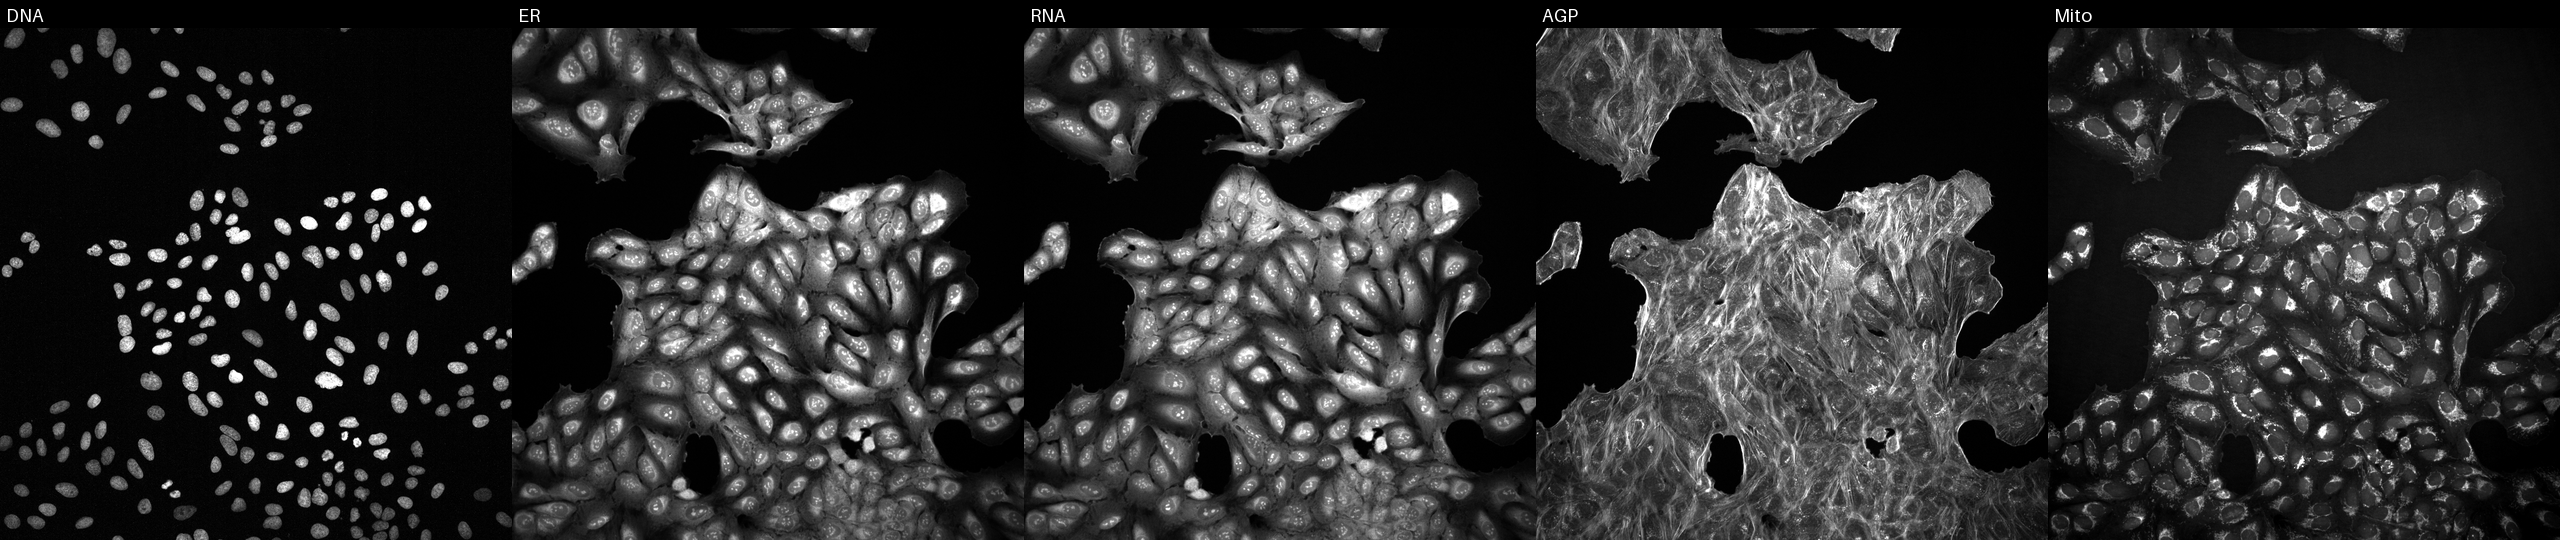
This image strip shows the five Cell Painting channels for a single field of U2OS cells treated with DMSO vehicle only (negative control) (JUMP id JCP2022_033924). Channels (left→right): DNA, ER, RNA, AGP, and Mito.